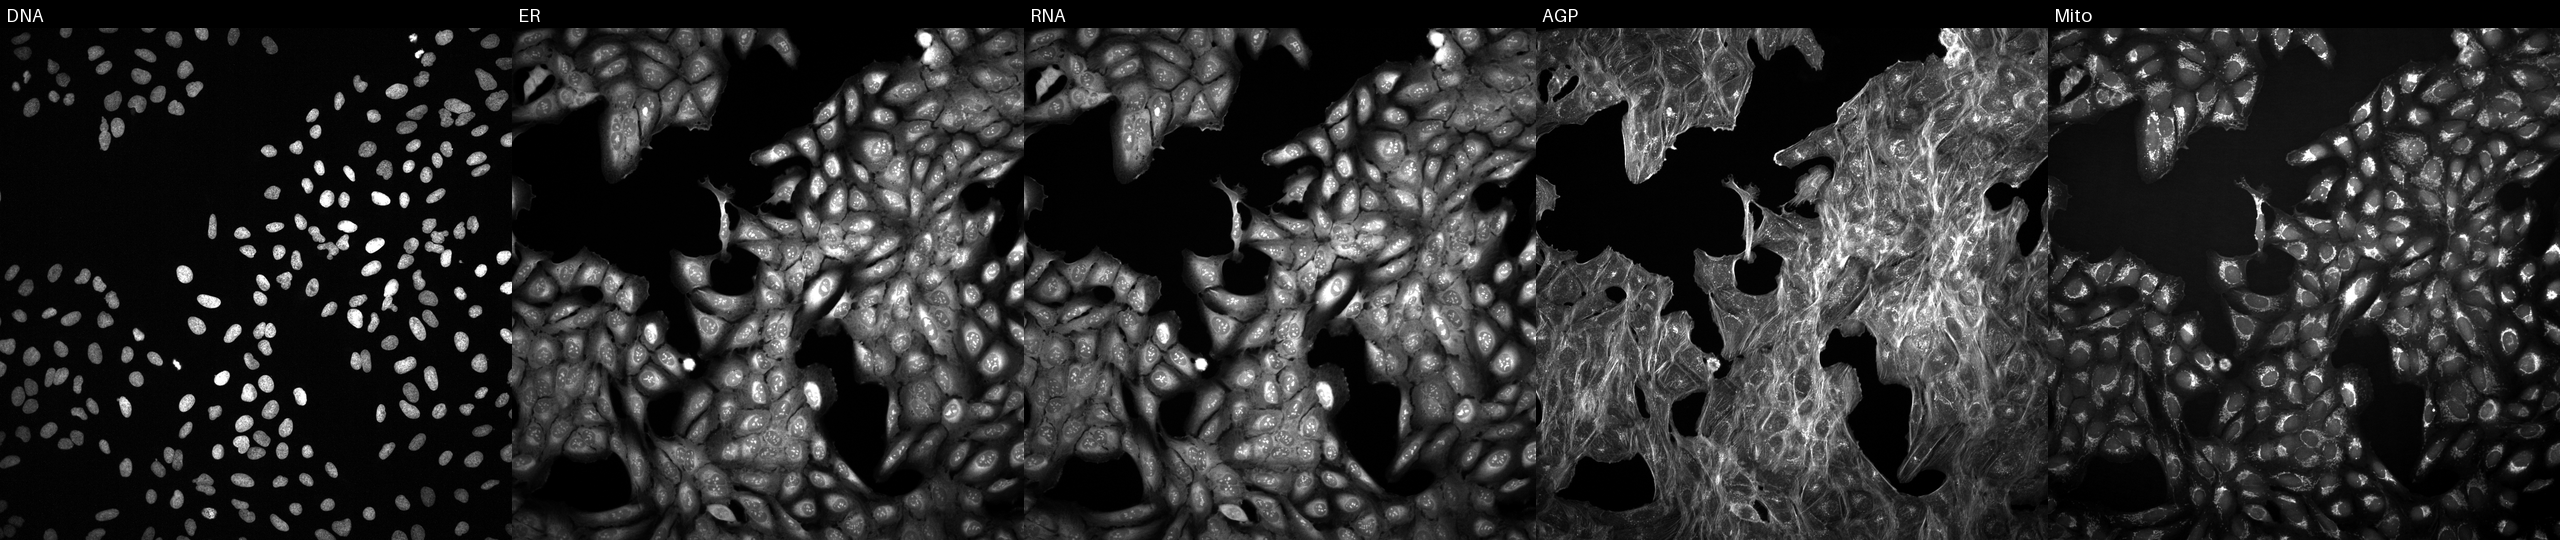
Channels (left→right): DNA, ER, RNA, AGP, and Mito. U2OS osteosarcoma cells perturbed with a small-molecule compound (InChIKey JYLNVJYYQQXNEK-UHFFFAOYSA-N). Cell Painting assay, JUMP-CP dataset.